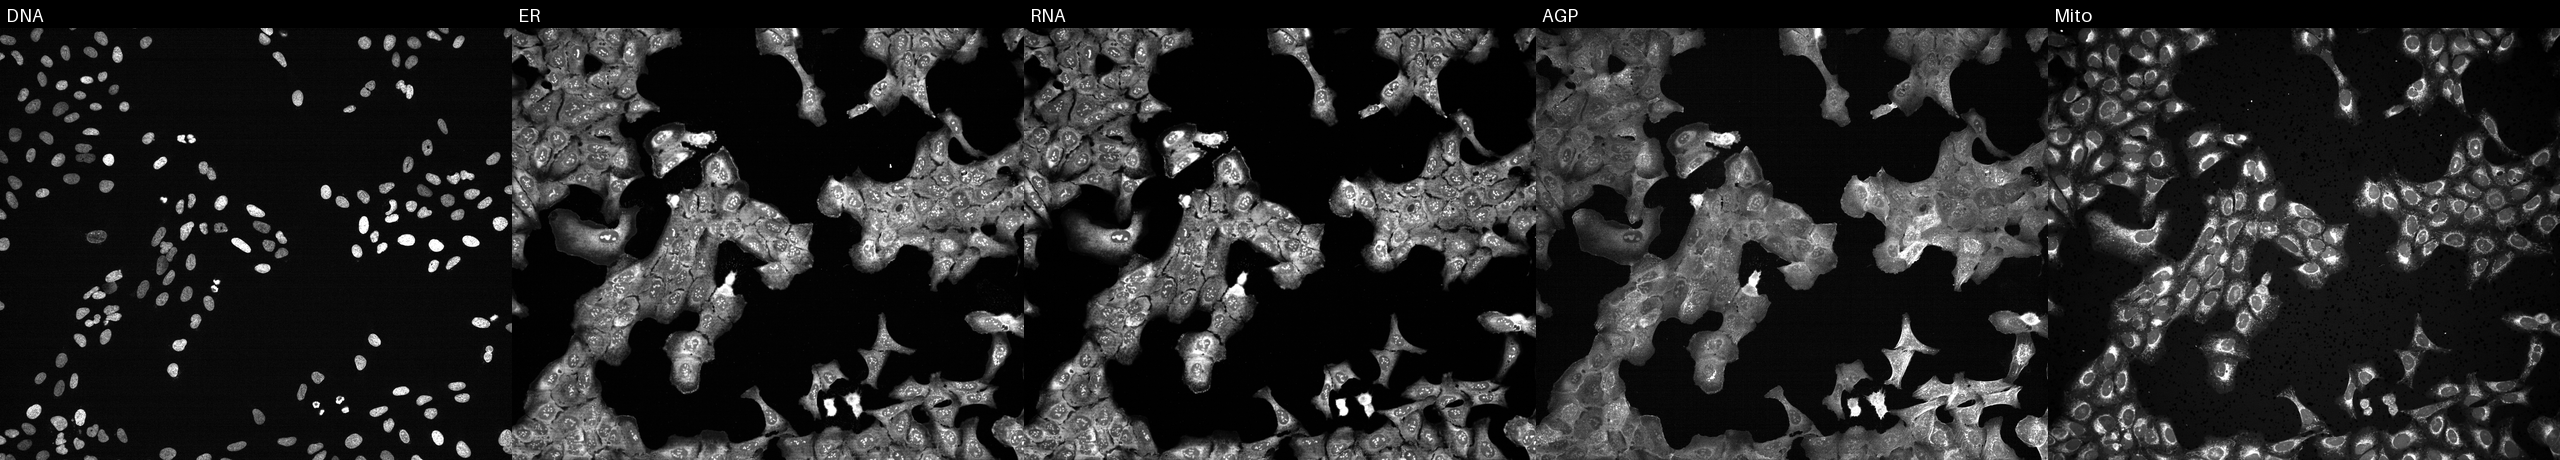
U2OS cells, Cell Painting assay, following CRISPR knockout of OVCA2. Channels (left→right): DNA, ER, RNA, AGP, and Mito. Each panel is percentile-stretched 16-bit fluorescence. Source 13, plate CP-CC9-R2-01, well F10.